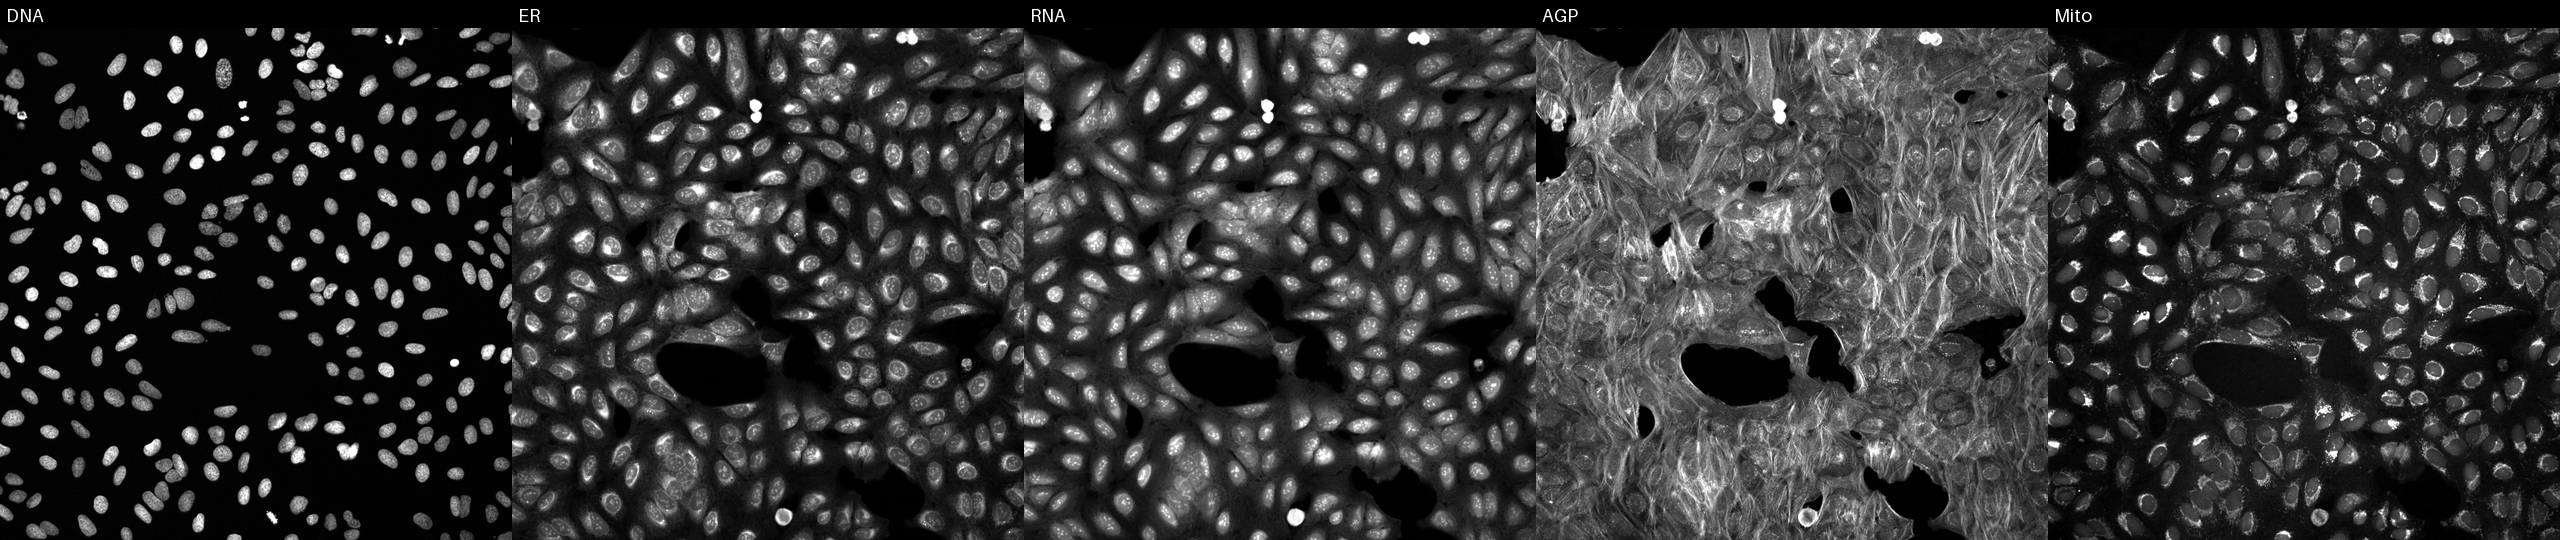
High-content fluorescence microscopy (Cell Painting). Cell line: U2OS. Perturbation: treated with a small-molecule compound (InChIKey SANICONHXYRESM-UHFFFAOYSA-N) [SMILES: O=C(NCc1ccc2c(c1)CCN2C(=O)c1ccc(F)cc1)c1ccc(Br)o1] (JUMP id JCP2022_081938). The five panels, left to right, show Hoechst 33342, concanavalin A, SYTO 14, phalloidin and WGA, MitoTracker.